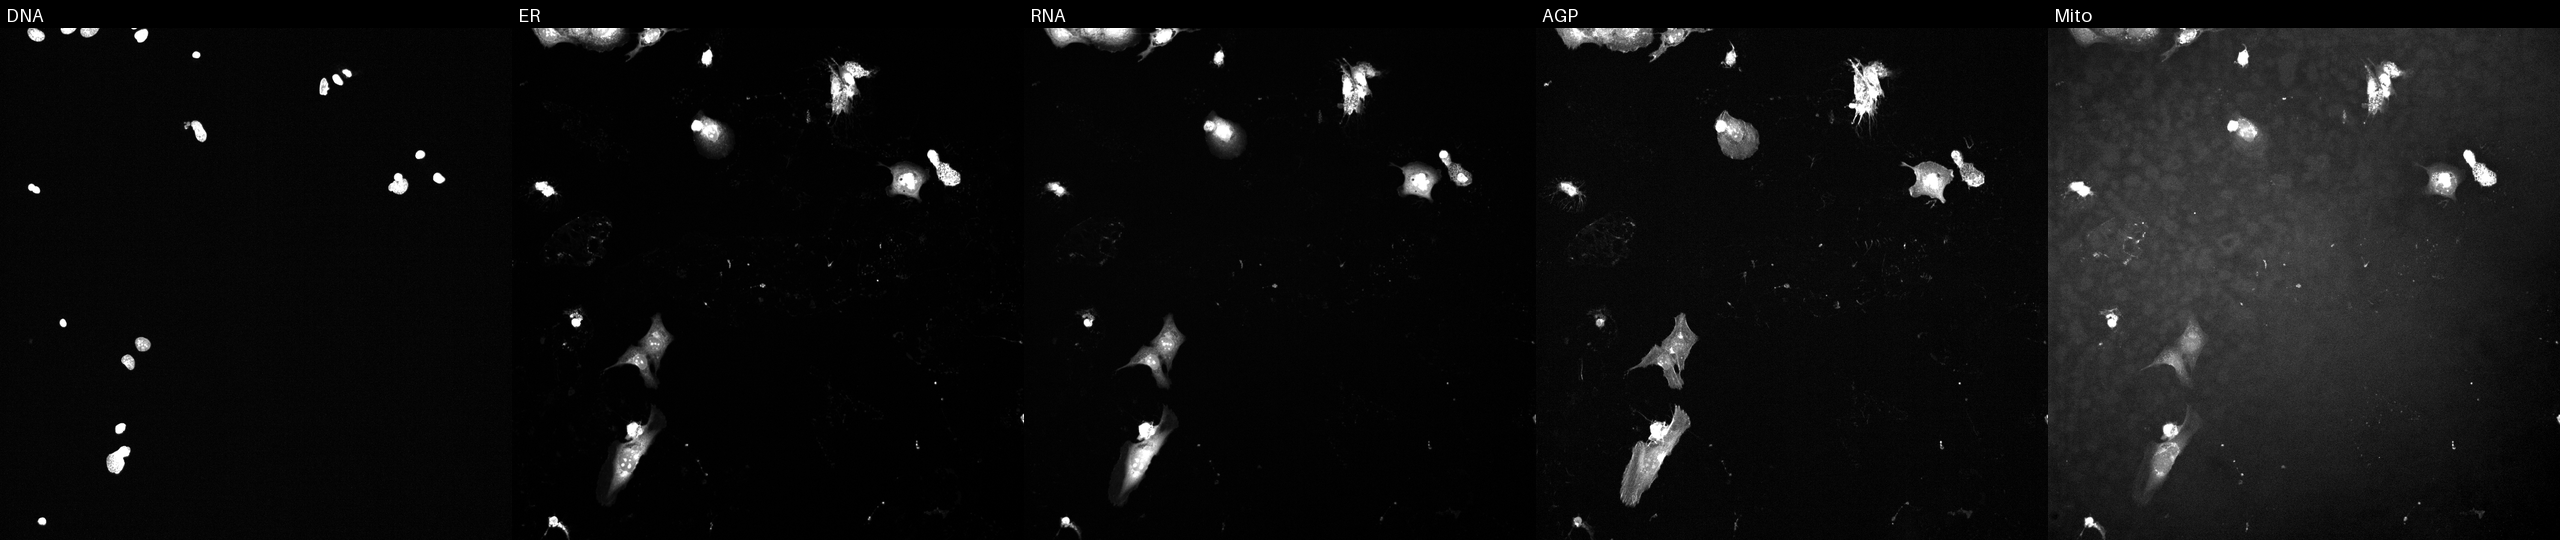
Five-channel Cell Painting image of U2OS cells treated with a small-molecule compound (InChIKey AJVXVYTVAAWZAP-UHFFFAOYSA-N). Panels show, left to right, Hoechst 33342, concanavalin A, SYTO 14, phalloidin and WGA, MitoTracker.